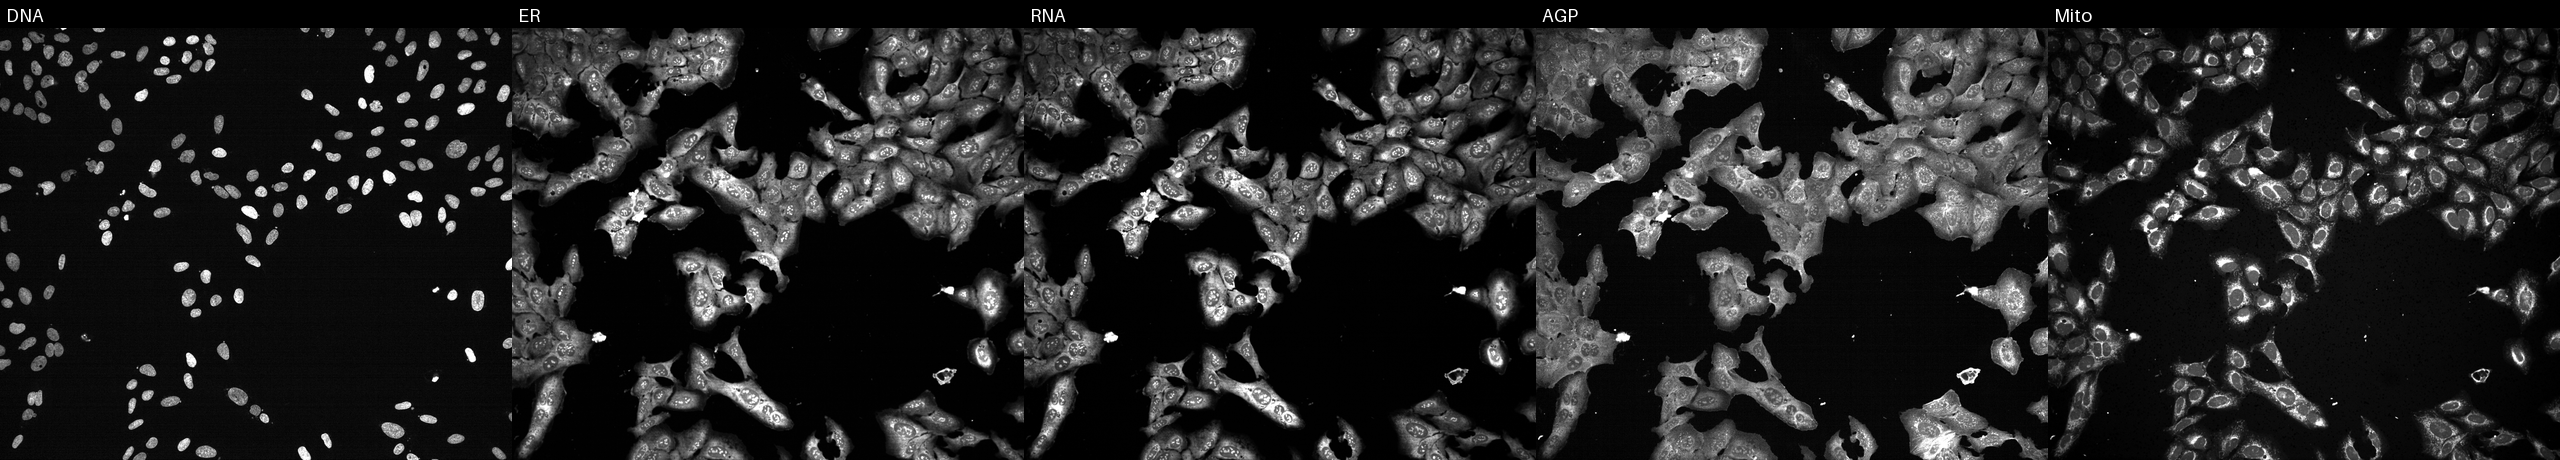
Five-channel Cell Painting image of U2OS cells following CRISPR knockout of EEF1A1 (JUMP id JCP2022_802007). Channels (left→right): DNA, ER, RNA, AGP, and Mito. Source 13, plate CP-CC9-R3-02, well J06.